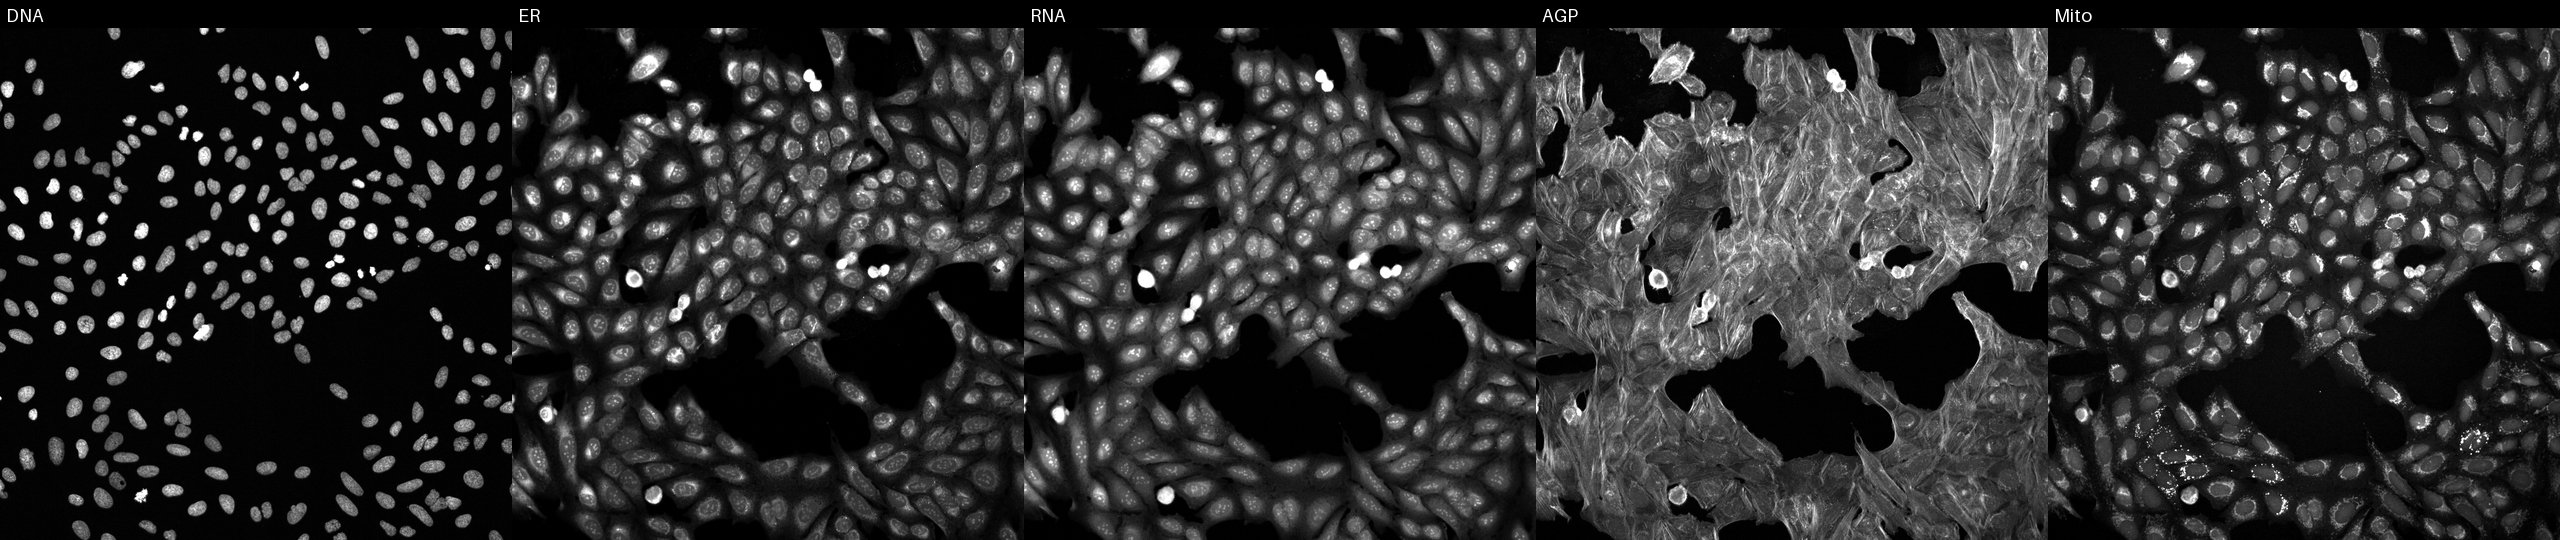
This image strip shows the five Cell Painting channels for a single field of U2OS cells perturbed with a small-molecule compound (InChIKey ICDMLAQPOAVWNH-UHFFFAOYSA-N) [SMILES: CCCCCCCCC=CCCCCCCCC(=O)NC(CO)Cc1ccc(O)cc1]. Channels (left→right): DNA (nuclei); ER (endoplasmic reticulum); RNA (nucleoli and cytoplasmic RNA); AGP (actin cytoskeleton, Golgi, and plasma membrane); Mito (mitochondria).